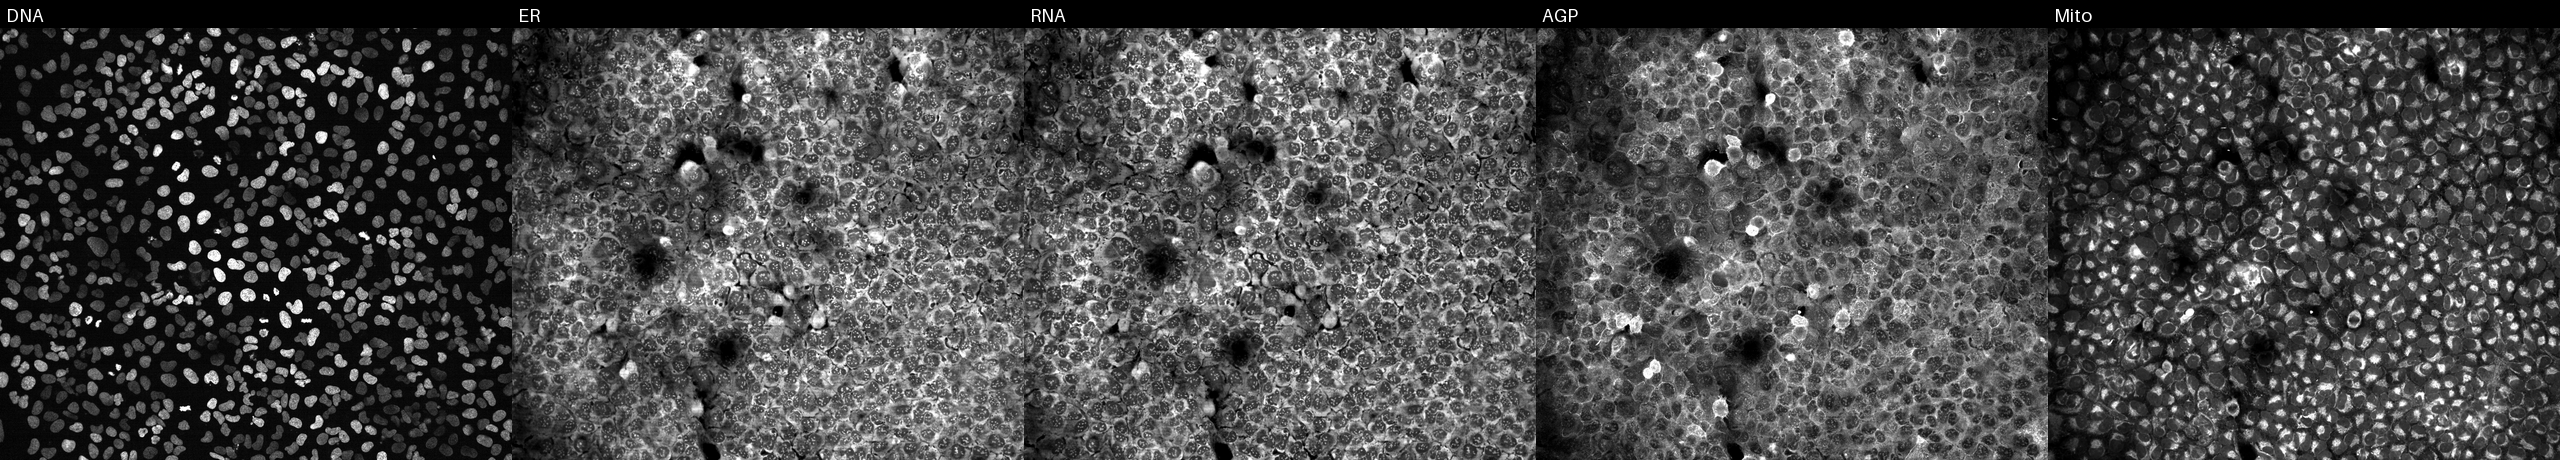
JUMP Cell Painting — CRISPR plate. U2OS cells with no CRISPR guide (negative control). Panels show, left to right, DNA, ER, RNA, AGP, and Mito.